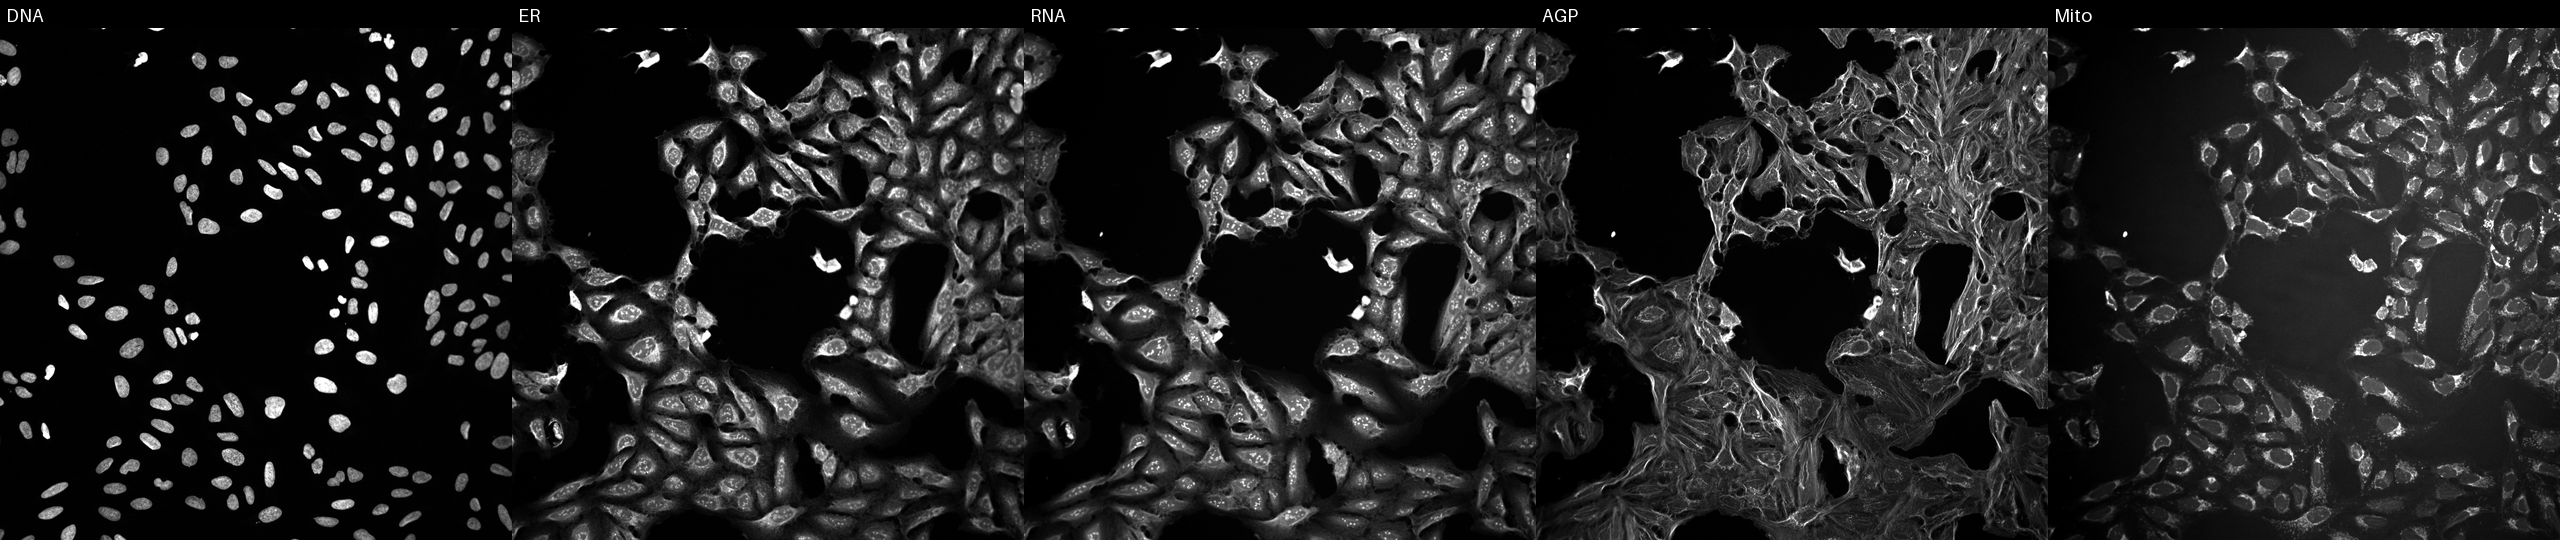
Five-channel Cell Painting image of U2OS cells exposed to a small-molecule compound (InChIKey SZBGQDXLNMELTB-UHFFFAOYSA-N). From left to right: Hoechst 33342, concanavalin A, SYTO 14, phalloidin and WGA, MitoTracker. Source 10, plate Dest210727-153003, well N22.